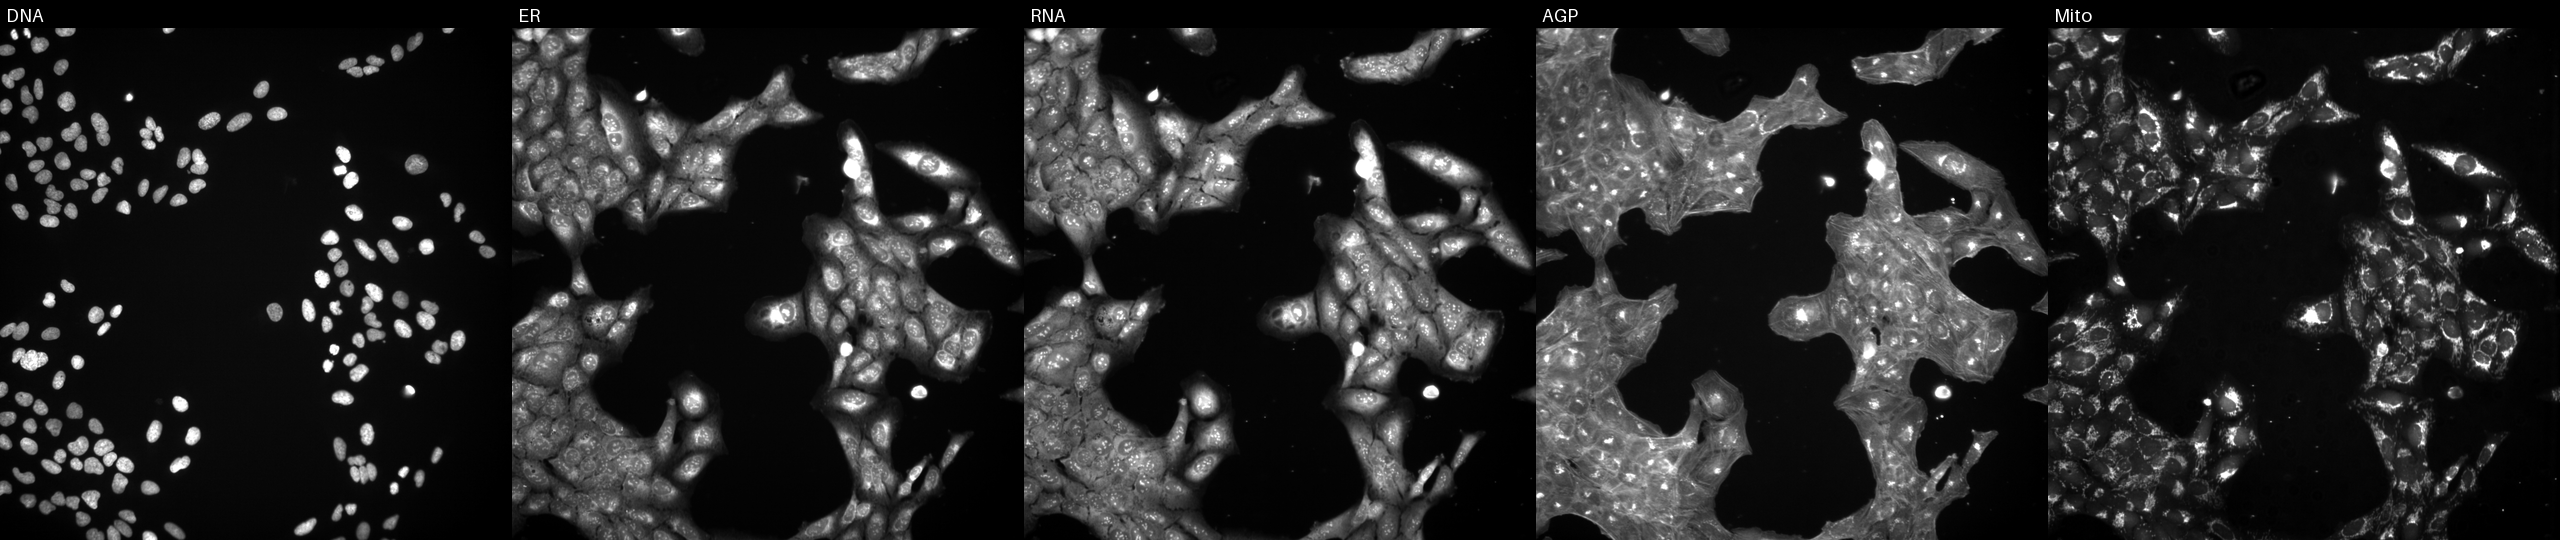
Five-channel Cell Painting image of U2OS cells perturbed with a small-molecule compound (InChIKey UIEATEWHFDRYRU-UHFFFAOYSA-N) [SMILES: CC(C)COCC(CN(Cc1ccccc1)c1ccccc1)N1CCCC1] (JUMP id JCP2022_089383). Panels show, left to right, DNA (nuclei); ER (endoplasmic reticulum); RNA (nucleoli and cytoplasmic RNA); AGP (actin cytoskeleton, Golgi, and plasma membrane); Mito (mitochondria).